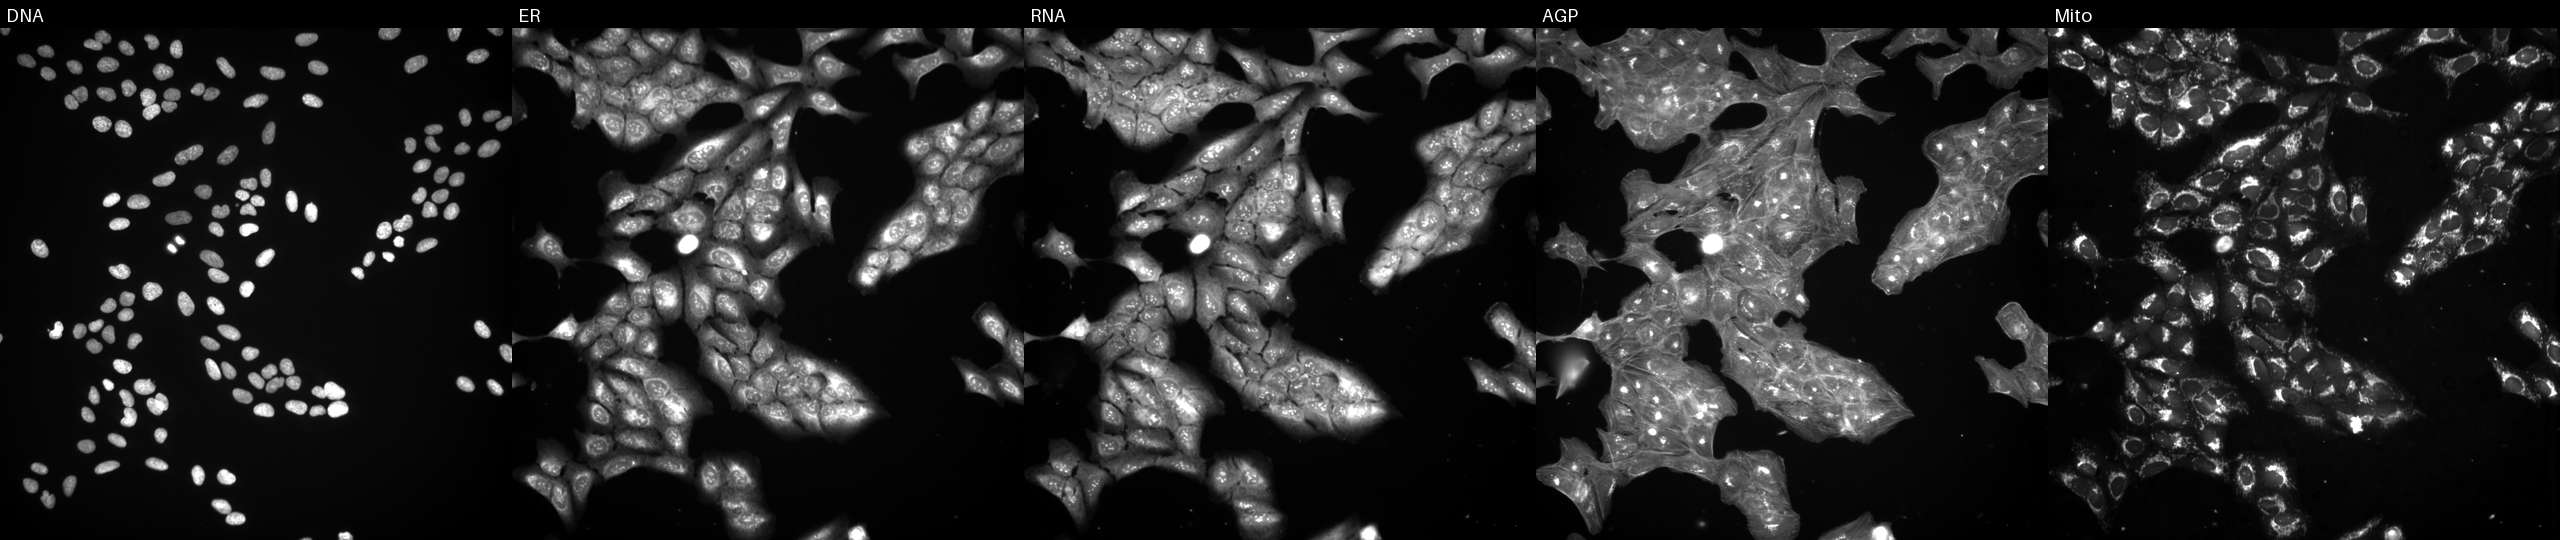
U2OS cells, Cell Painting assay, treated with a small-molecule compound (InChIKey AZMIBIOYLYGBQF-UHFFFAOYSA-N). Panels show, left to right, DNA (nuclei); ER (endoplasmic reticulum); RNA (nucleoli and cytoplasmic RNA); AGP (actin cytoskeleton, Golgi, and plasma membrane); Mito (mitochondria). Each panel is percentile-stretched 16-bit fluorescence.